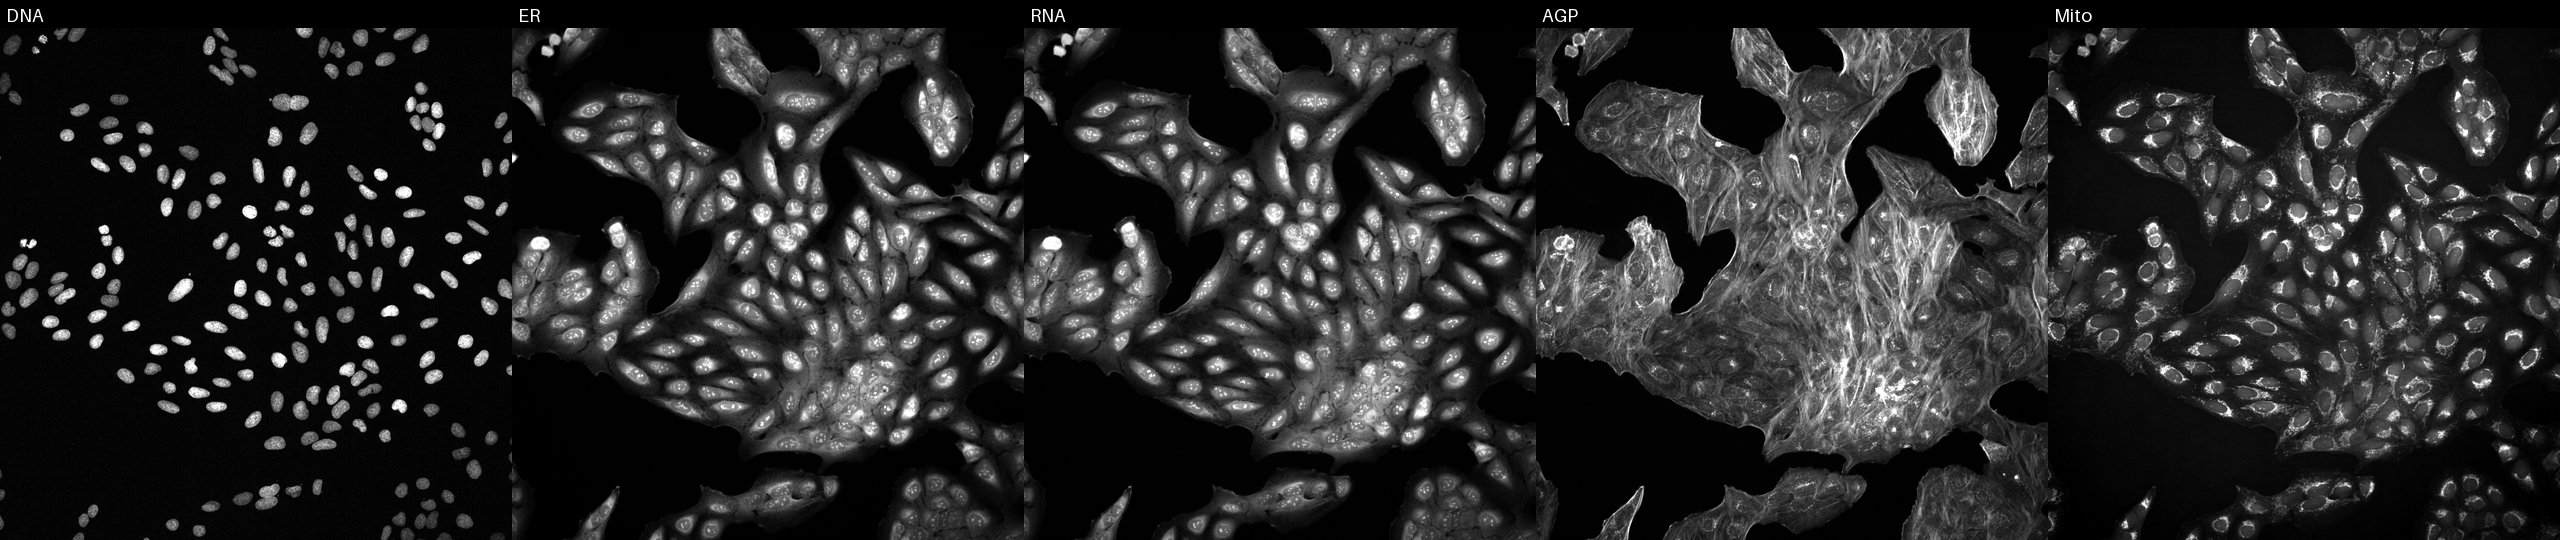
U2OS cells, Cell Painting assay, with an unidentified perturbation (not annotated in JUMP metadata). Panels show, left to right, DNA (nuclei); ER (endoplasmic reticulum); RNA (nucleoli and cytoplasmic RNA); AGP (actin cytoskeleton, Golgi, and plasma membrane); Mito (mitochondria). Each panel is percentile-stretched 16-bit fluorescence.